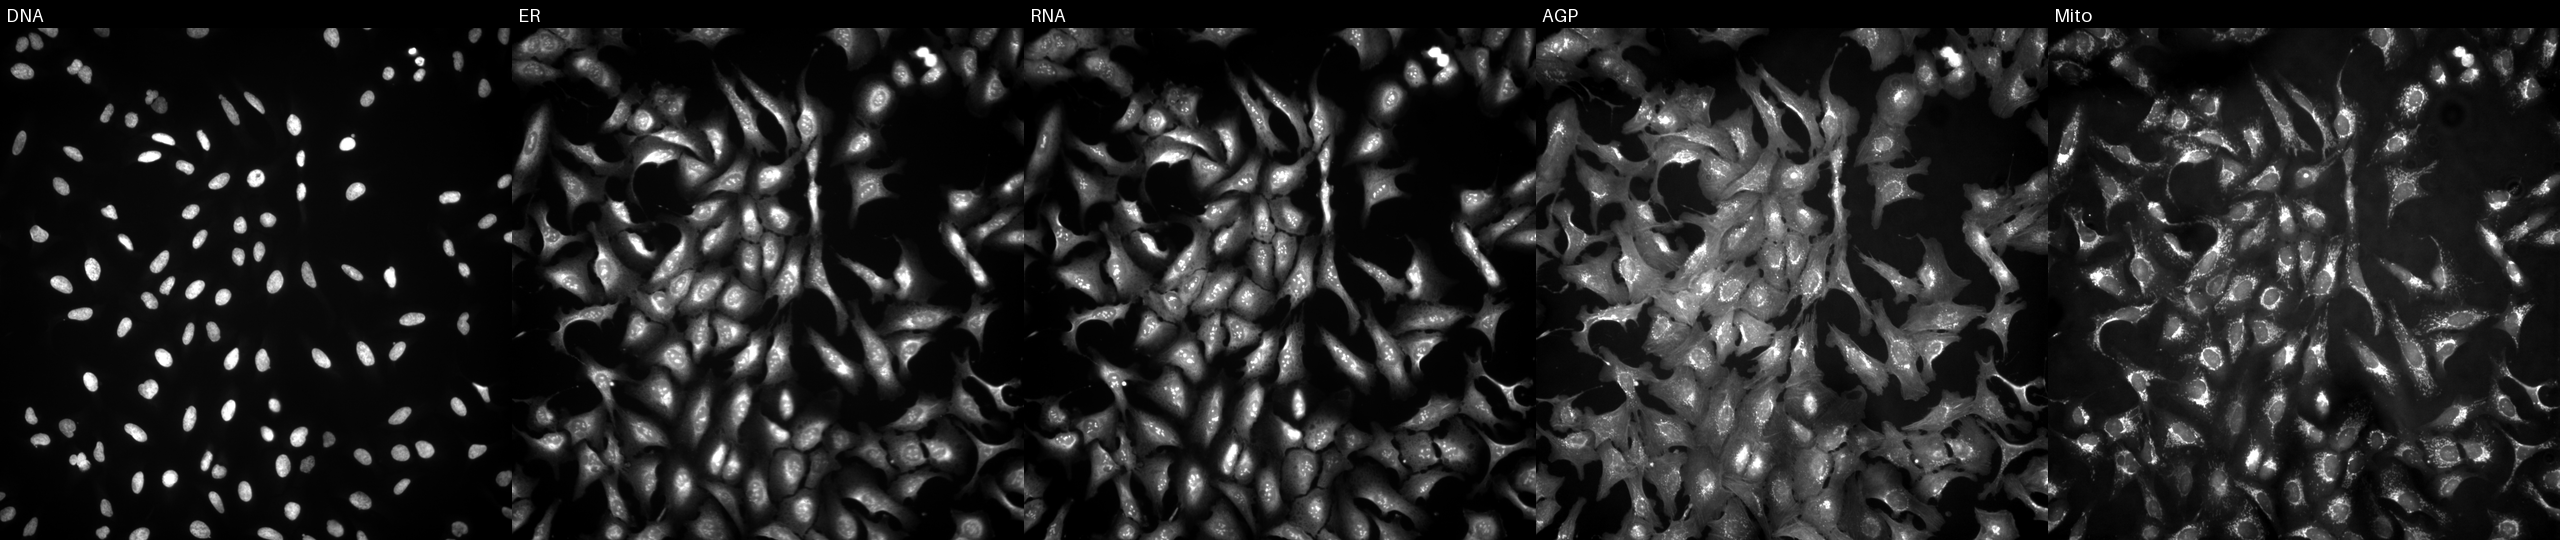
High-content fluorescence microscopy (Cell Painting). Cell line: U2OS. Perturbation: overexpressing NLRC4 via ORF transduction (JUMP id JCP2022_908195). Channels (left→right): Hoechst 33342, concanavalin A, SYTO 14, phalloidin and WGA, MitoTracker. Source 4, plate BR00121543, well O11.